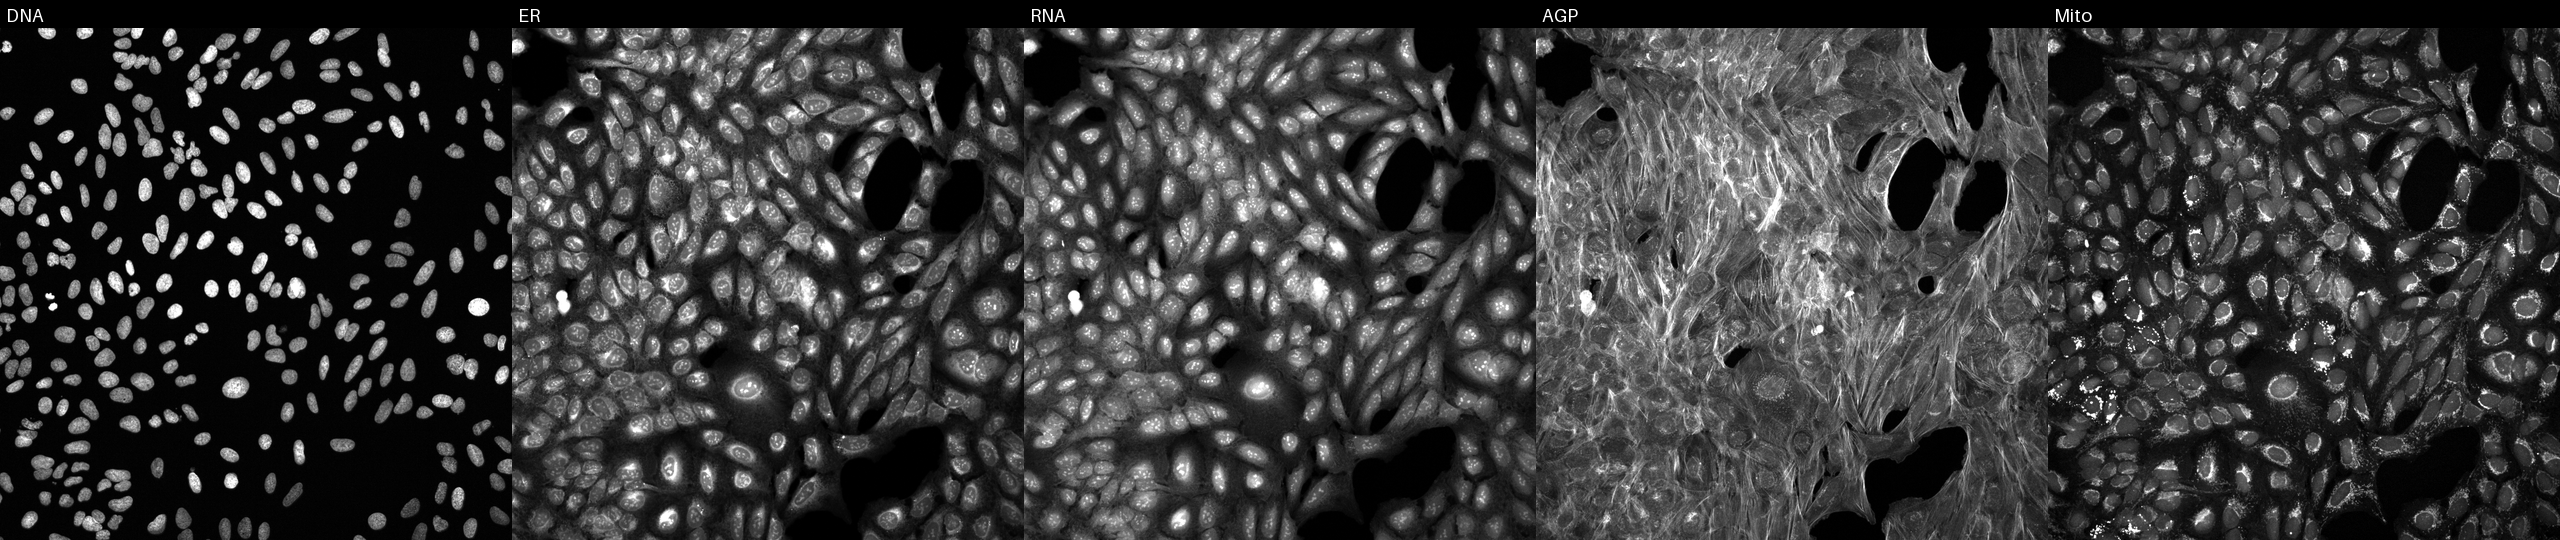
High-content fluorescence microscopy (Cell Painting). Cell line: U2OS. Perturbation: exposed to the positive-control compound dexamethasone. The five panels, left to right, show DNA, ER, RNA, AGP, and Mito.